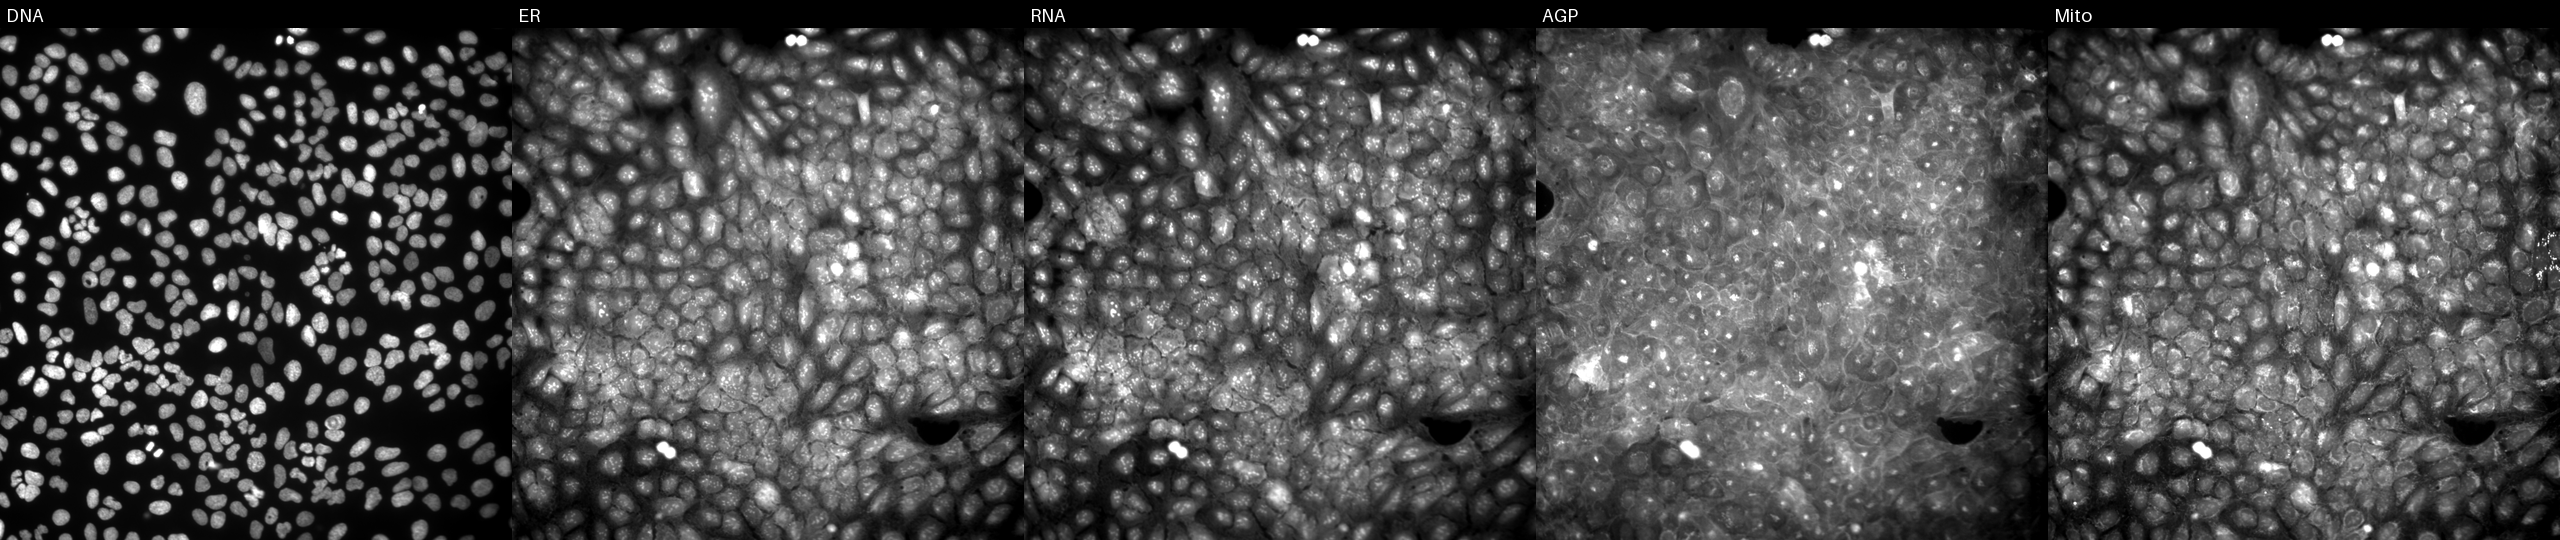
This image strip shows the five Cell Painting channels for a single field of U2OS cells perturbed with a small-molecule compound. Panels show, left to right, Hoechst 33342, concanavalin A, SYTO 14, phalloidin and WGA, MitoTracker. Source 9, plate GR00003382, well AA31.